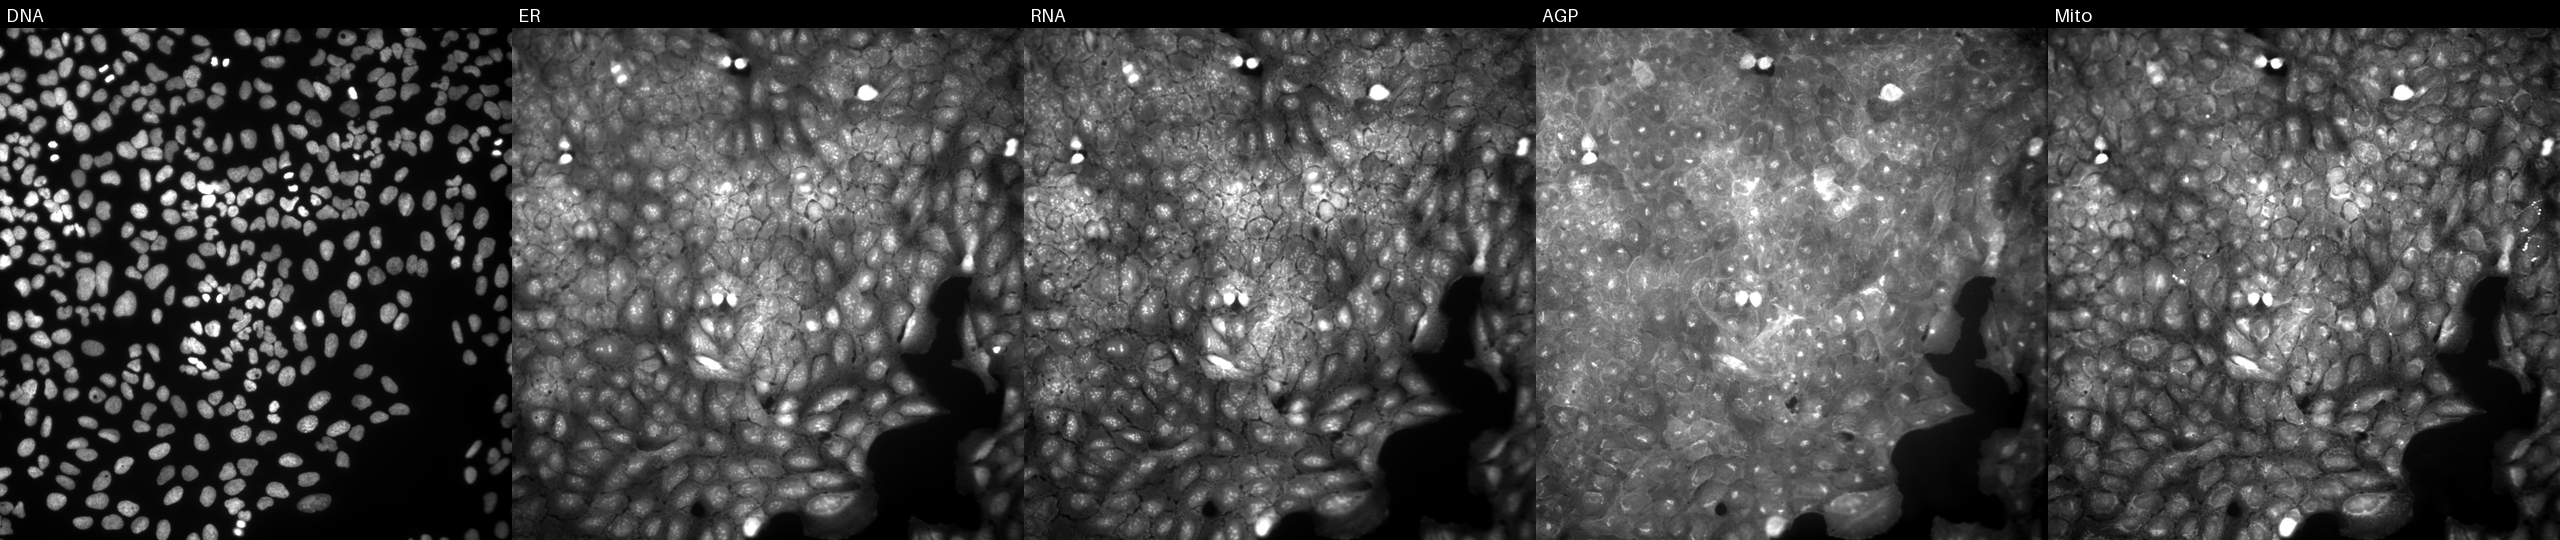
High-content fluorescence microscopy (Cell Painting). Cell line: U2OS. Perturbation: perturbed with a small-molecule compound (InChIKey XOMDPCJPFXWCAJ-UHFFFAOYSA-N) [SMILES: COCCOC(=O)c1c(C)oc2ccc(OC(=O)c3cccs3)cc12]. Panels show, left to right, DNA, ER, RNA, AGP, and Mito. Source 9, plate GR00003381, well T43.